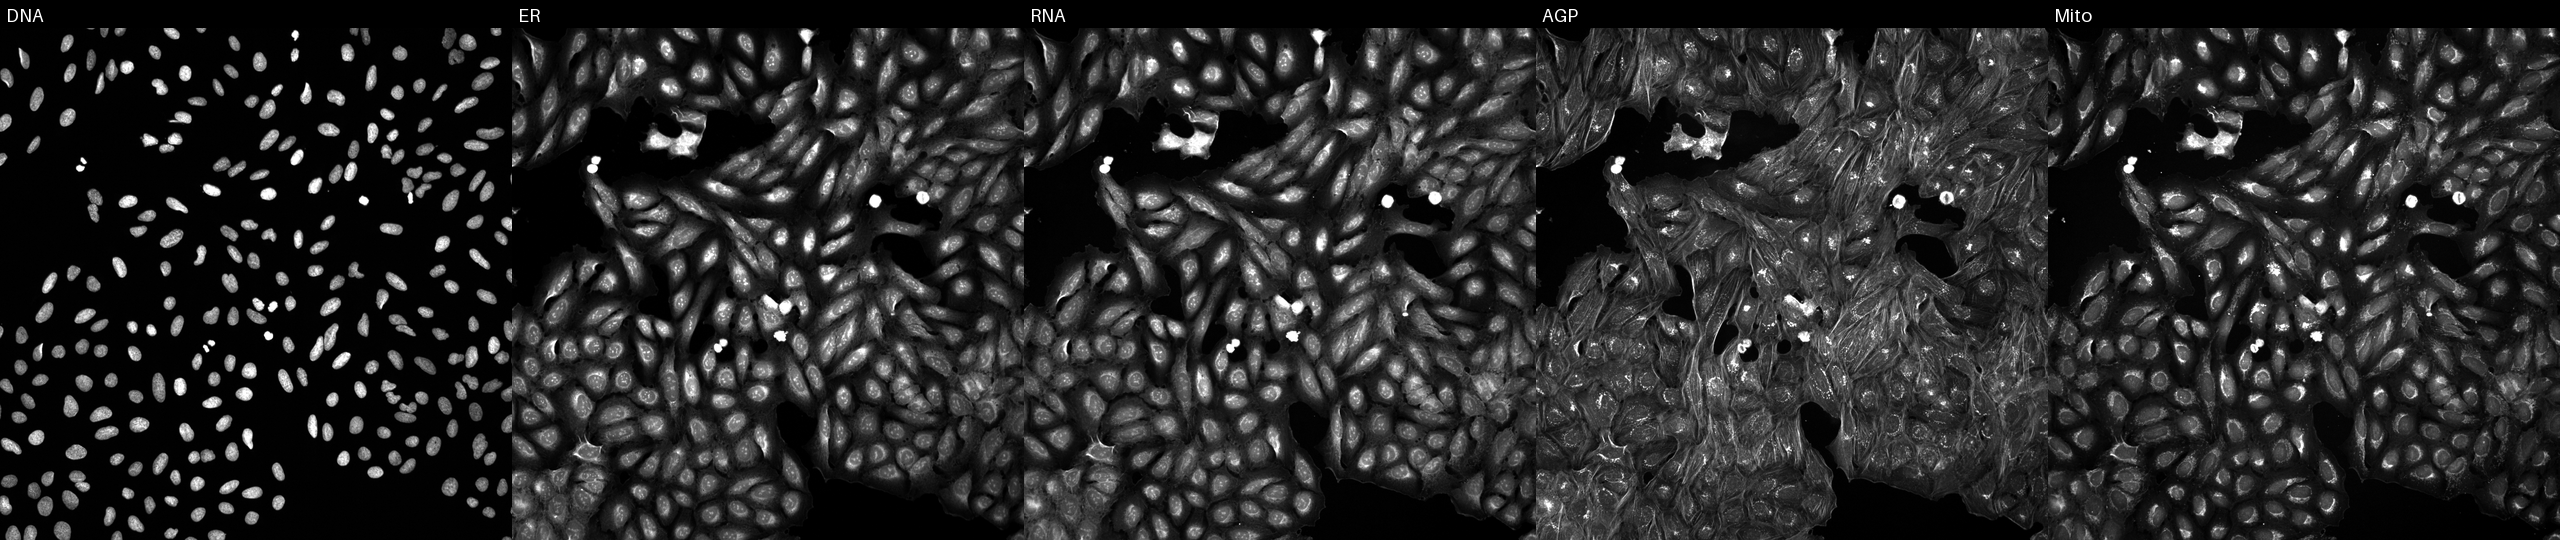
High-content fluorescence microscopy (Cell Painting). Cell line: U2OS. Perturbation: treated with a small-molecule compound (JUMP id JCP2022_032432). Panels show, left to right, DNA, ER, RNA, AGP, and Mito.